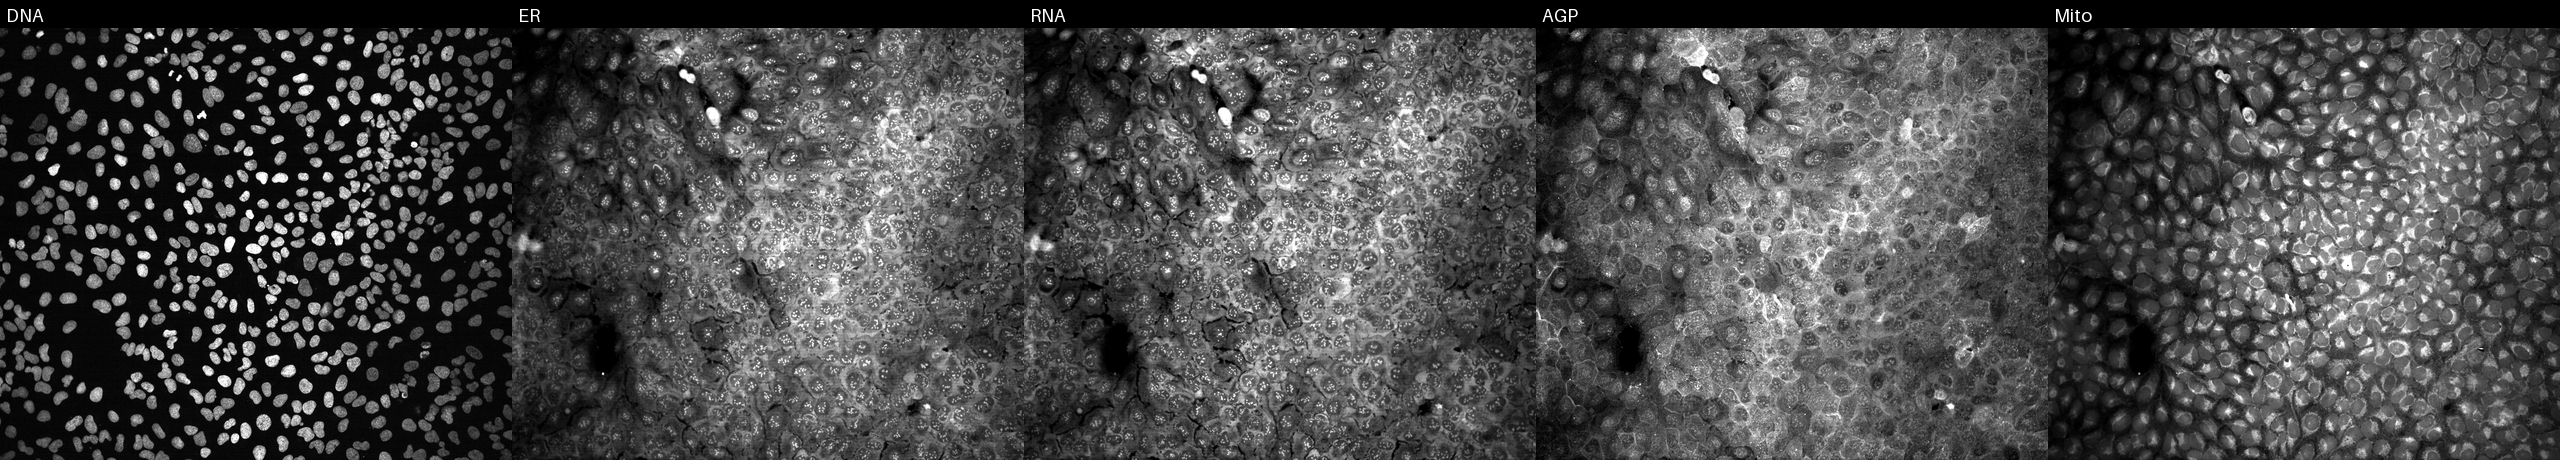
Five-channel Cell Painting image of U2OS cells with no CRISPR guide (negative control). Panels show, left to right, Hoechst 33342, concanavalin A, SYTO 14, phalloidin and WGA, MitoTracker. Source 13, plate CP-CC9-R5-01, well M23.